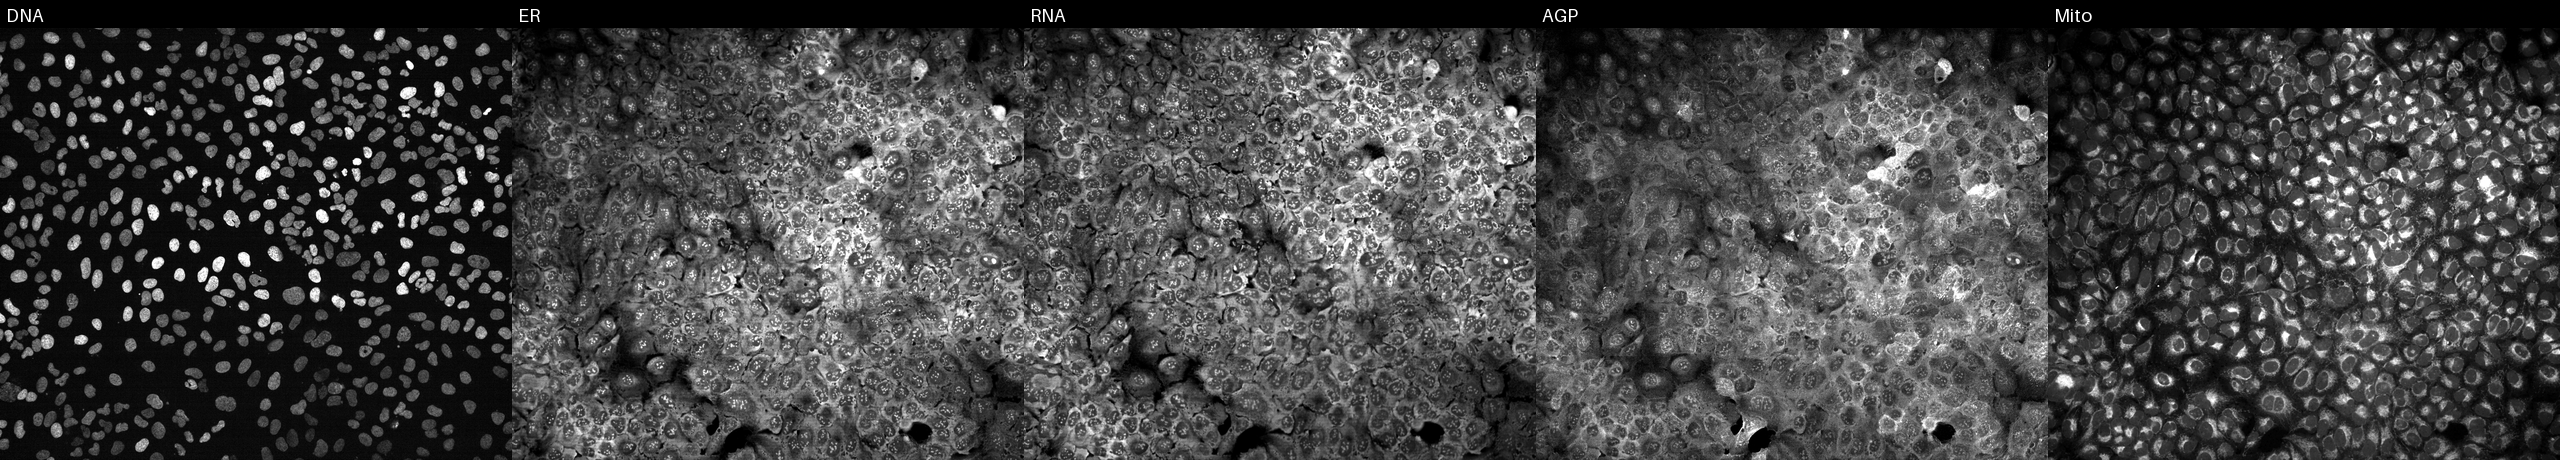
The five panels, left to right, show DNA, ER, RNA, AGP, and Mito. U2OS osteosarcoma cells with ALAD knocked out by CRISPR. Cell Painting assay, JUMP-CP dataset.